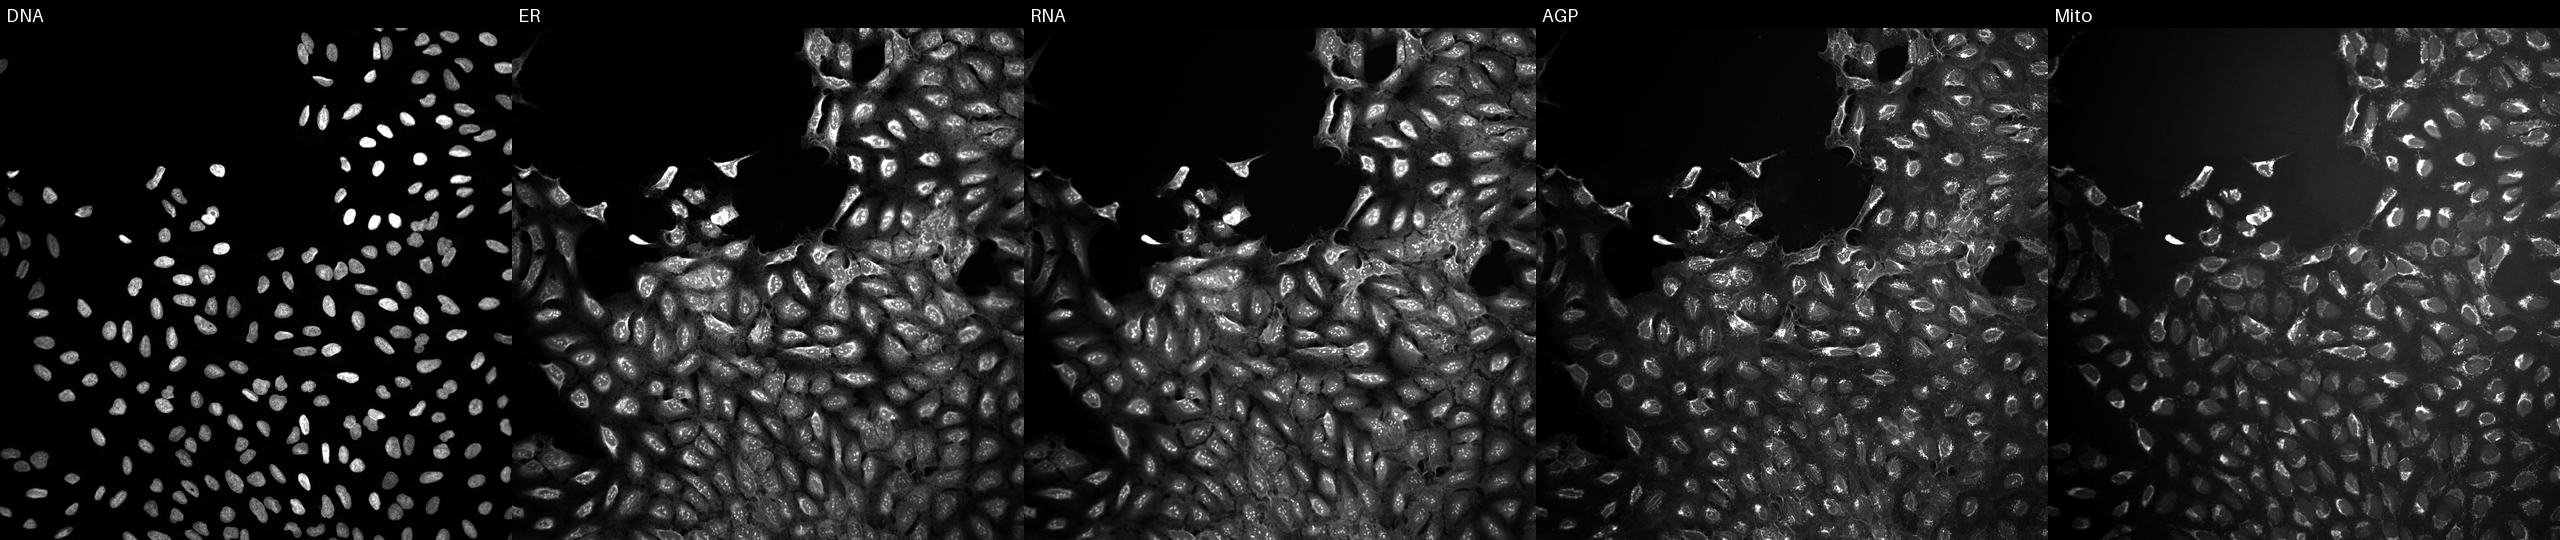
Five-channel Cell Painting image of U2OS cells treated with DMSO vehicle only (negative control) (JUMP id JCP2022_033924). Panels show, left to right, DNA, ER, RNA, AGP, and Mito. Source 10, plate Dest210803-153958, well L23.